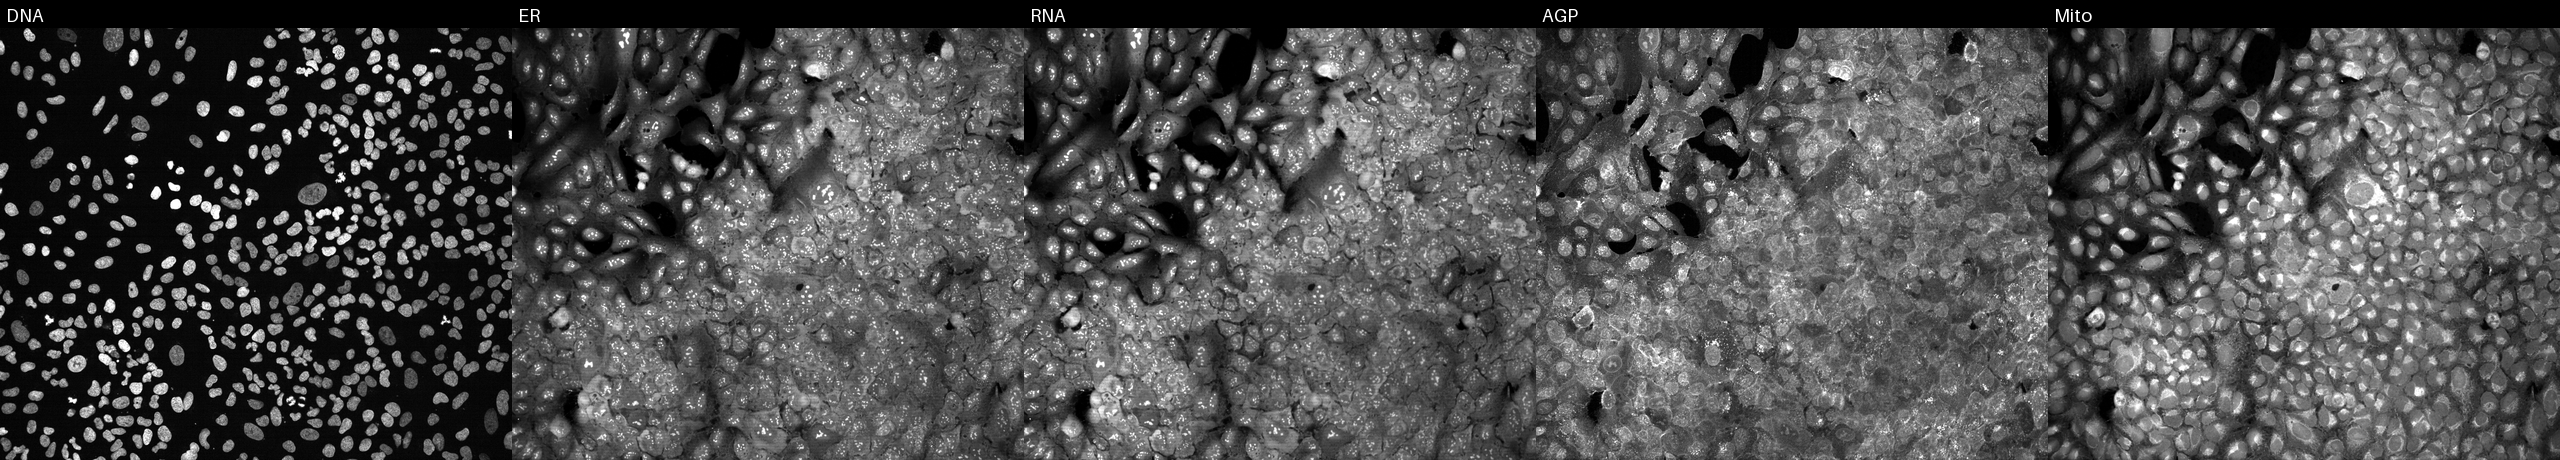
JUMP Cell Painting — CRISPR plate. U2OS cells CRISPR-edited to disrupt VEGFA. Channels (left→right): DNA, ER, RNA, AGP, and Mito.